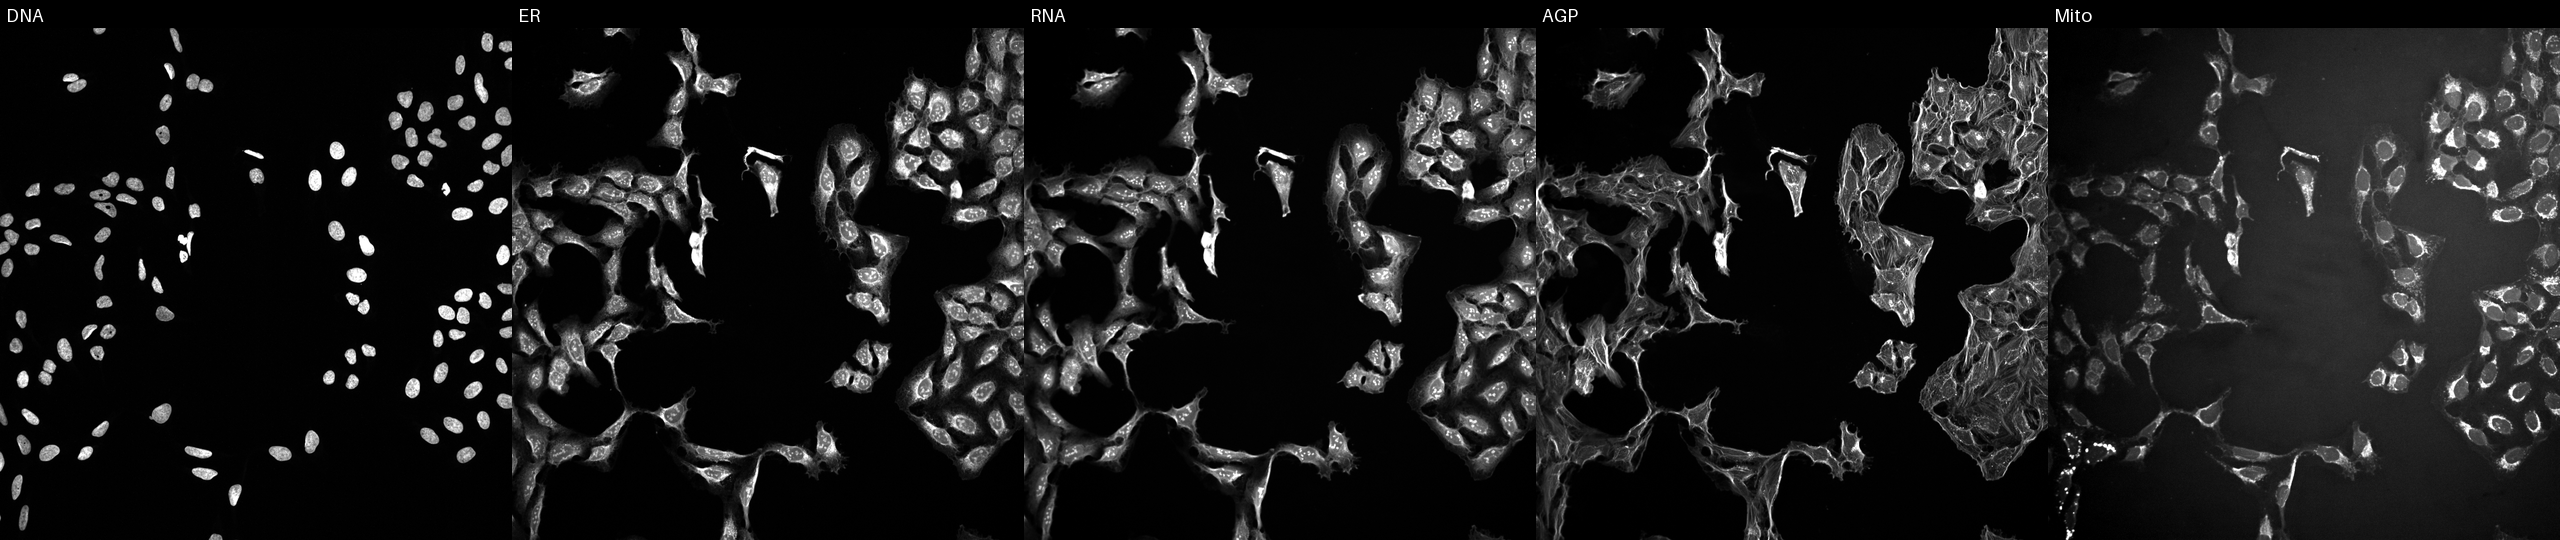
Five-channel Cell Painting image of U2OS cells treated with a small-molecule compound (InChIKey HSUGRBWQSSZJOP-UHFFFAOYSA-N) (JUMP id JCP2022_032357). The five panels, left to right, show DNA, ER, RNA, AGP, and Mito.